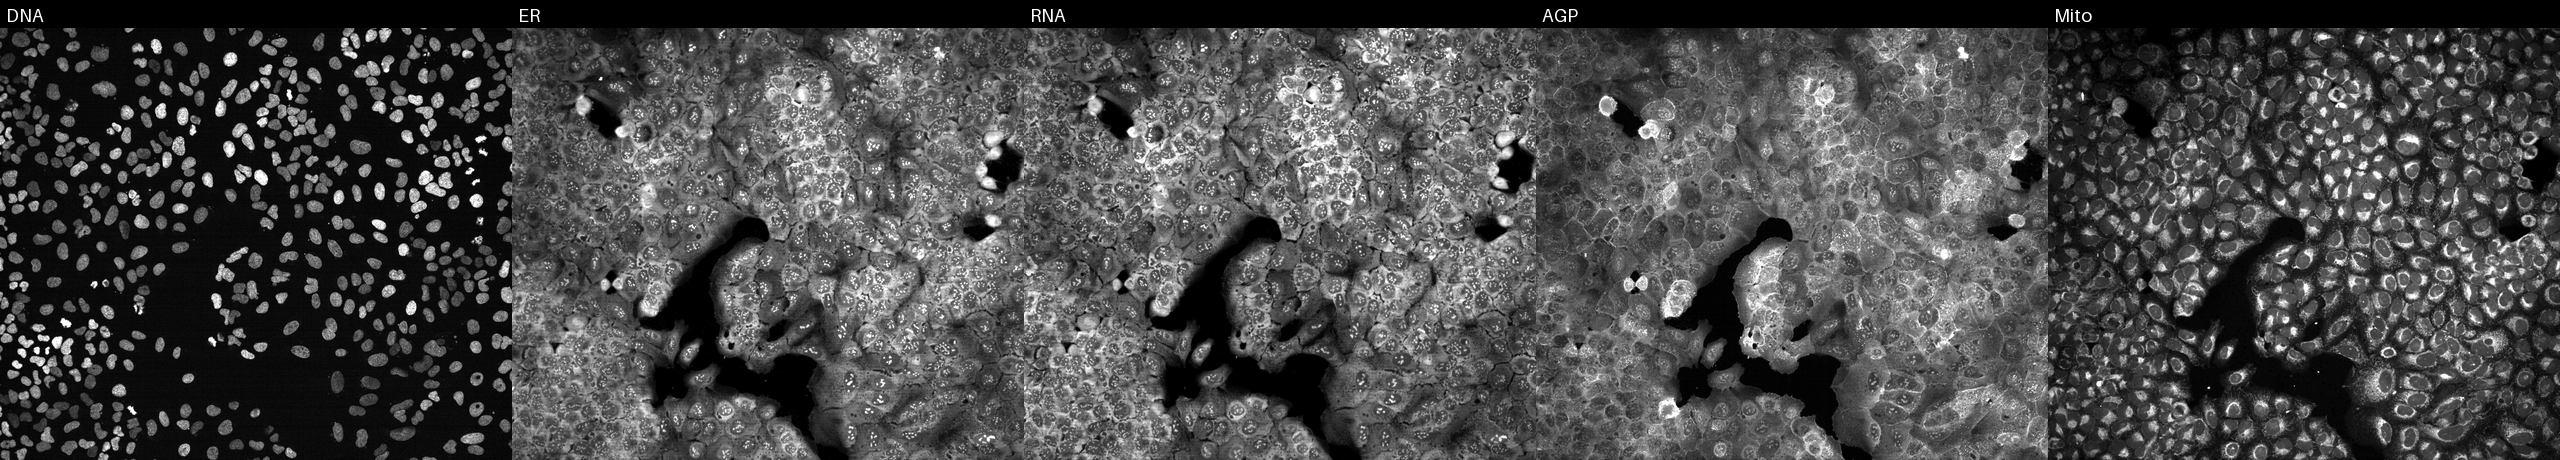
From left to right: Hoechst 33342, concanavalin A, SYTO 14, phalloidin and WGA, MitoTracker. U2OS osteosarcoma cells following CRISPR knockout of ITGB1 (JUMP id JCP2022_803497). Cell Painting assay, JUMP-CP dataset.